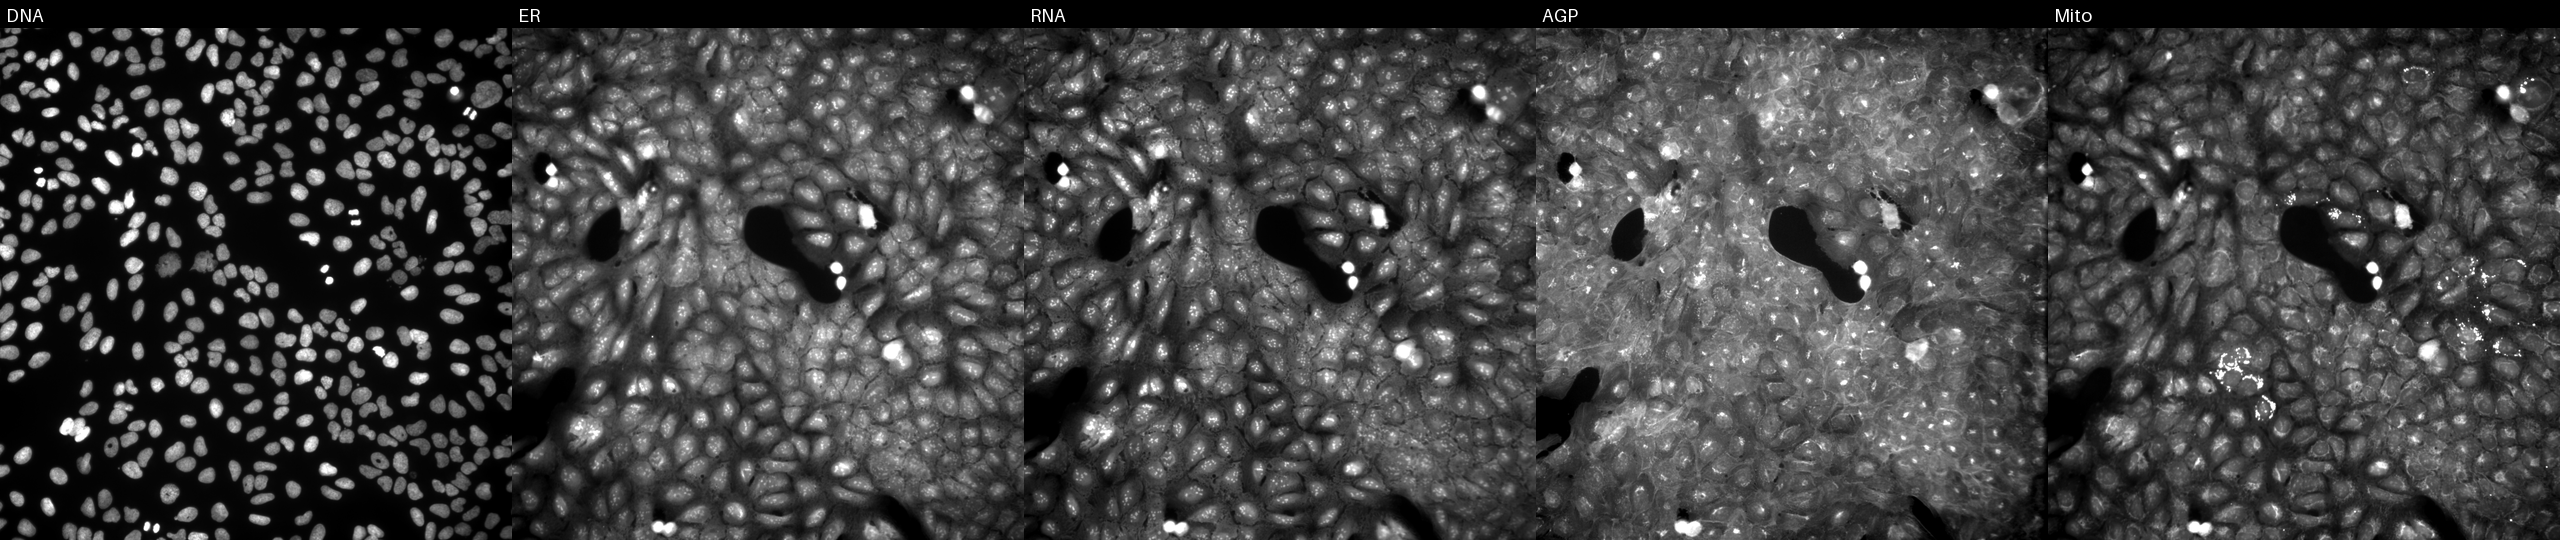
U2OS cells, Cell Painting assay, perturbed with a small-molecule compound (InChIKey TXXCZCPMQLKDCW-UHFFFAOYSA-N) (JUMP id JCP2022_087460). From left to right: DNA (nuclei); ER (endoplasmic reticulum); RNA (nucleoli and cytoplasmic RNA); AGP (actin cytoskeleton, Golgi, and plasma membrane); Mito (mitochondria). Each panel is percentile-stretched 16-bit fluorescence.